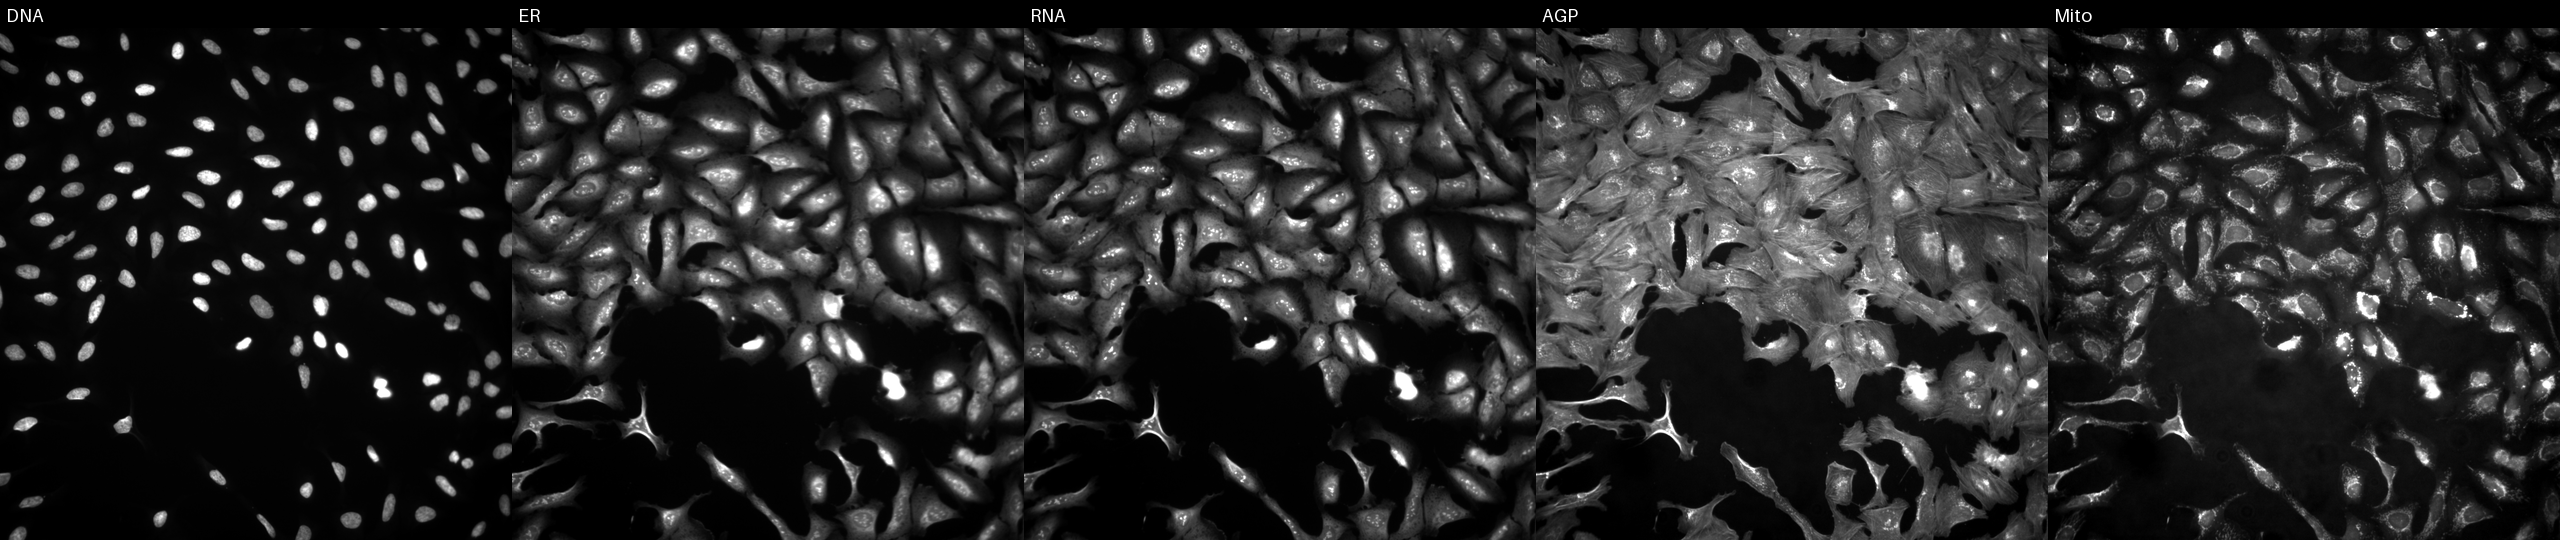
JUMP Cell Painting — ORF plate. U2OS cells overexpressing MTRF1 via ORF transduction. From left to right: DNA, ER, RNA, AGP, and Mito. Source 4, plate BR00124784, well F20.